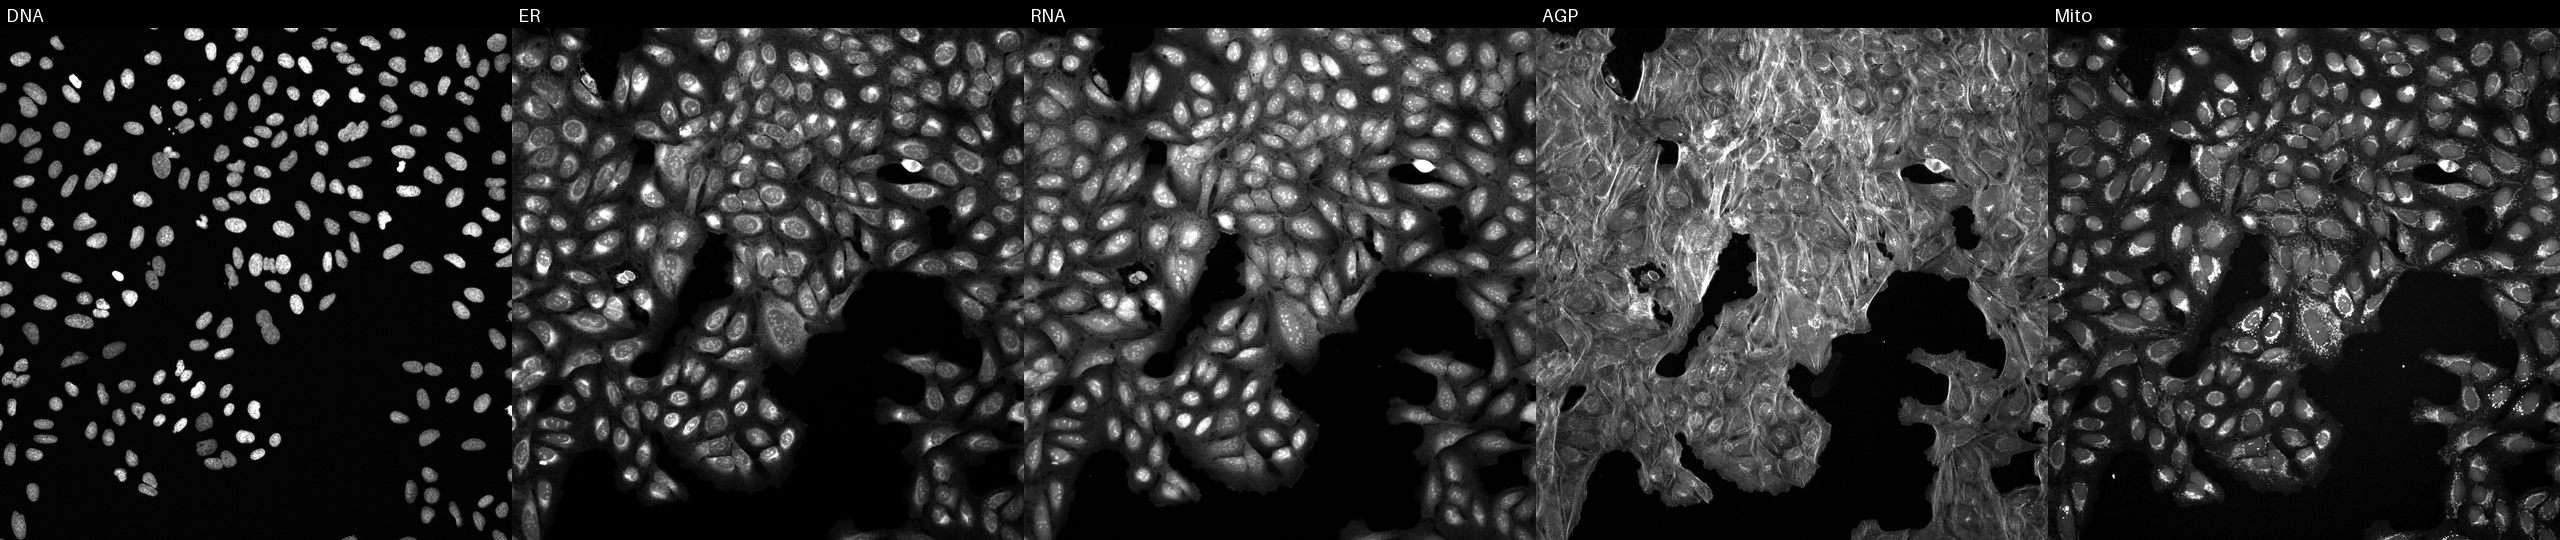
The five panels, left to right, show DNA (nuclei); ER (endoplasmic reticulum); RNA (nucleoli and cytoplasmic RNA); AGP (actin cytoskeleton, Golgi, and plasma membrane); Mito (mitochondria). U2OS osteosarcoma cells perturbed with a small-molecule compound [SMILES: Cc1nn(C)c2[nH]c(=NNC(=O)N=c3cc(Cl)[nH]c(Cl)c3)cc(C(C)C)c12] (JUMP id JCP2022_079562). Cell Painting assay, JUMP-CP dataset.